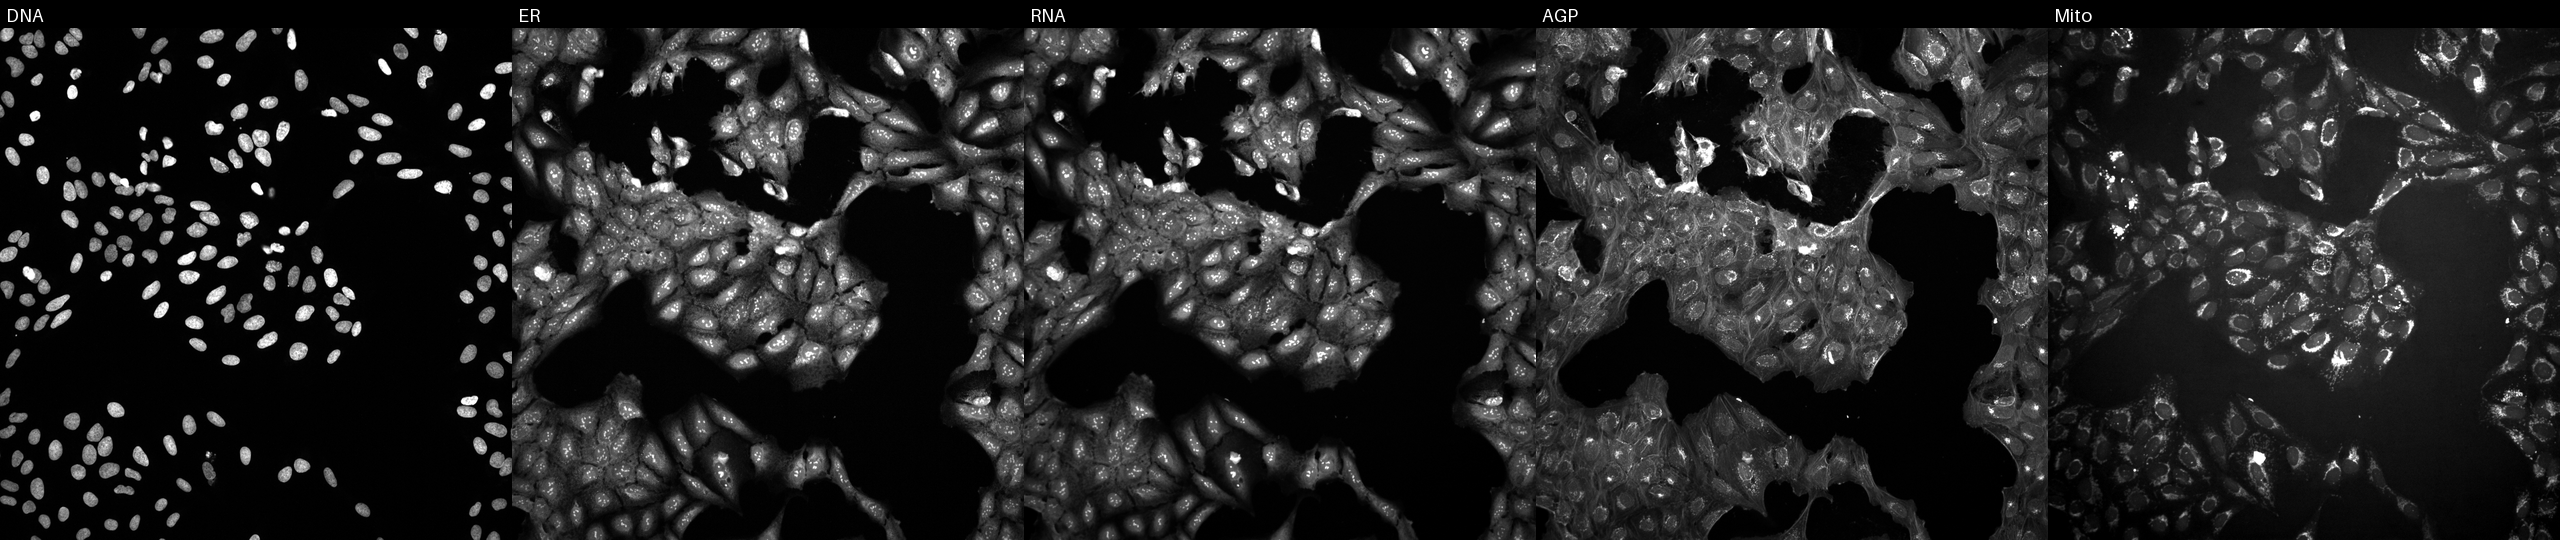
JUMP Cell Painting — COMPOUND plate. U2OS cells treated with a small-molecule compound (InChIKey BUEPAAMLCWAHPR-UHFFFAOYSA-N) [SMILES: O=C(COc1ccccc1)NCC(O)c1ccc(-c2ccsc2)o1]. From left to right: DNA (nuclei); ER (endoplasmic reticulum); RNA (nucleoli and cytoplasmic RNA); AGP (actin cytoskeleton, Golgi, and plasma membrane); Mito (mitochondria). Source 10, plate Dest210531-152149, well F03.